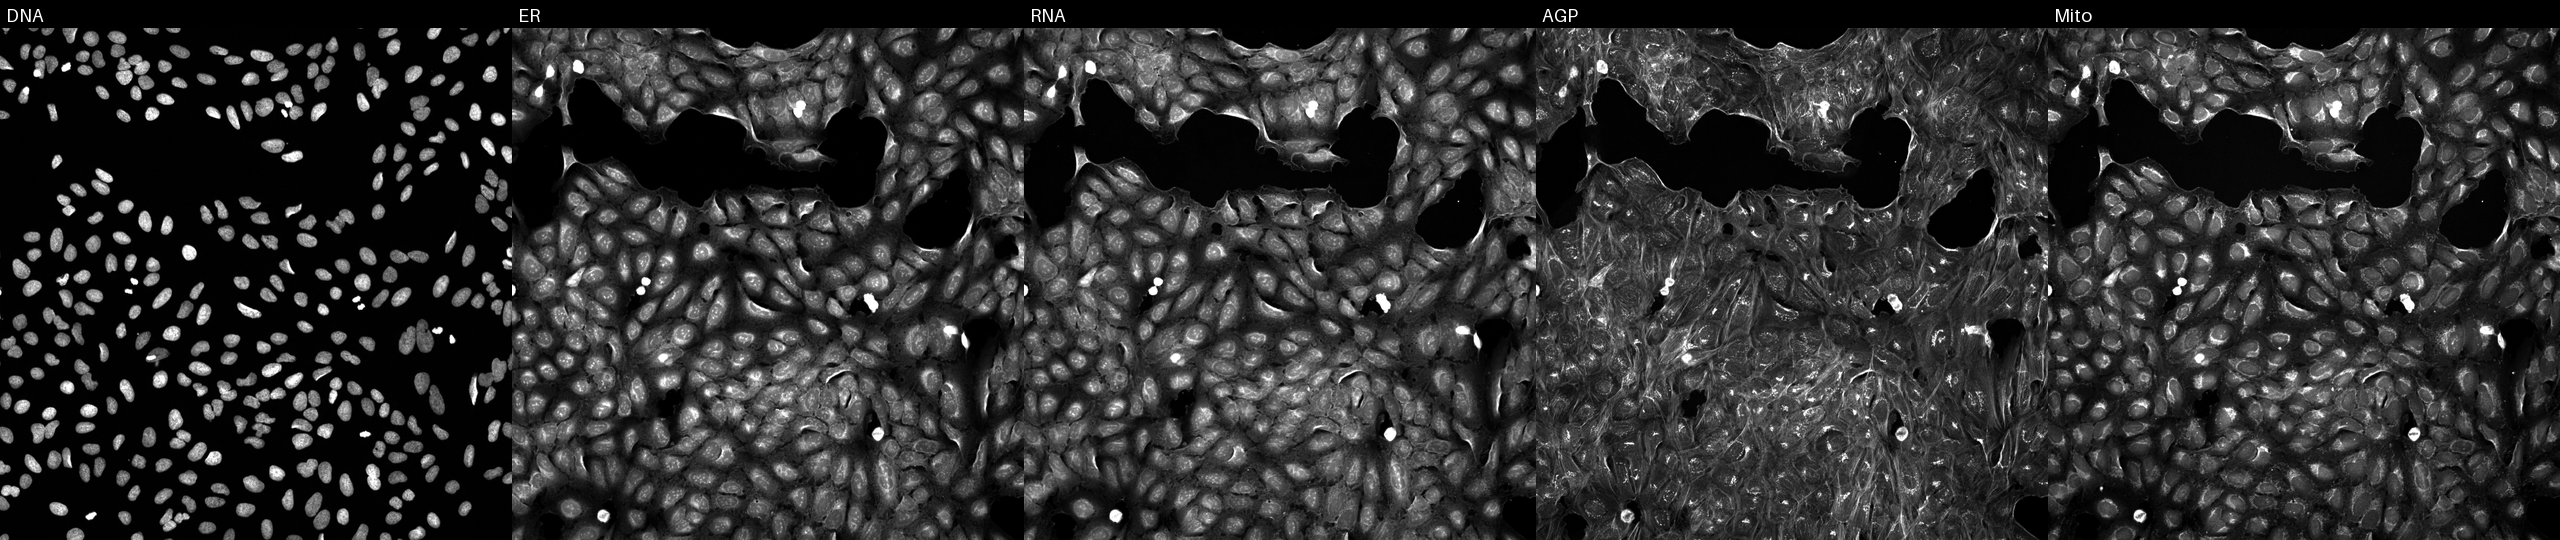
High-content fluorescence microscopy (Cell Painting). Cell line: U2OS. Perturbation: exposed to a small-molecule compound (InChIKey DYNNMEXITVQCSL-UHFFFAOYSA-N) [SMILES: O=c1[nH]c2ccccc2n1C1CCN(c2cc(O)n(Cc3ccccc3)c2O)CC1]. Channels (left→right): DNA (nuclei); ER (endoplasmic reticulum); RNA (nucleoli and cytoplasmic RNA); AGP (actin cytoskeleton, Golgi, and plasma membrane); Mito (mitochondria).